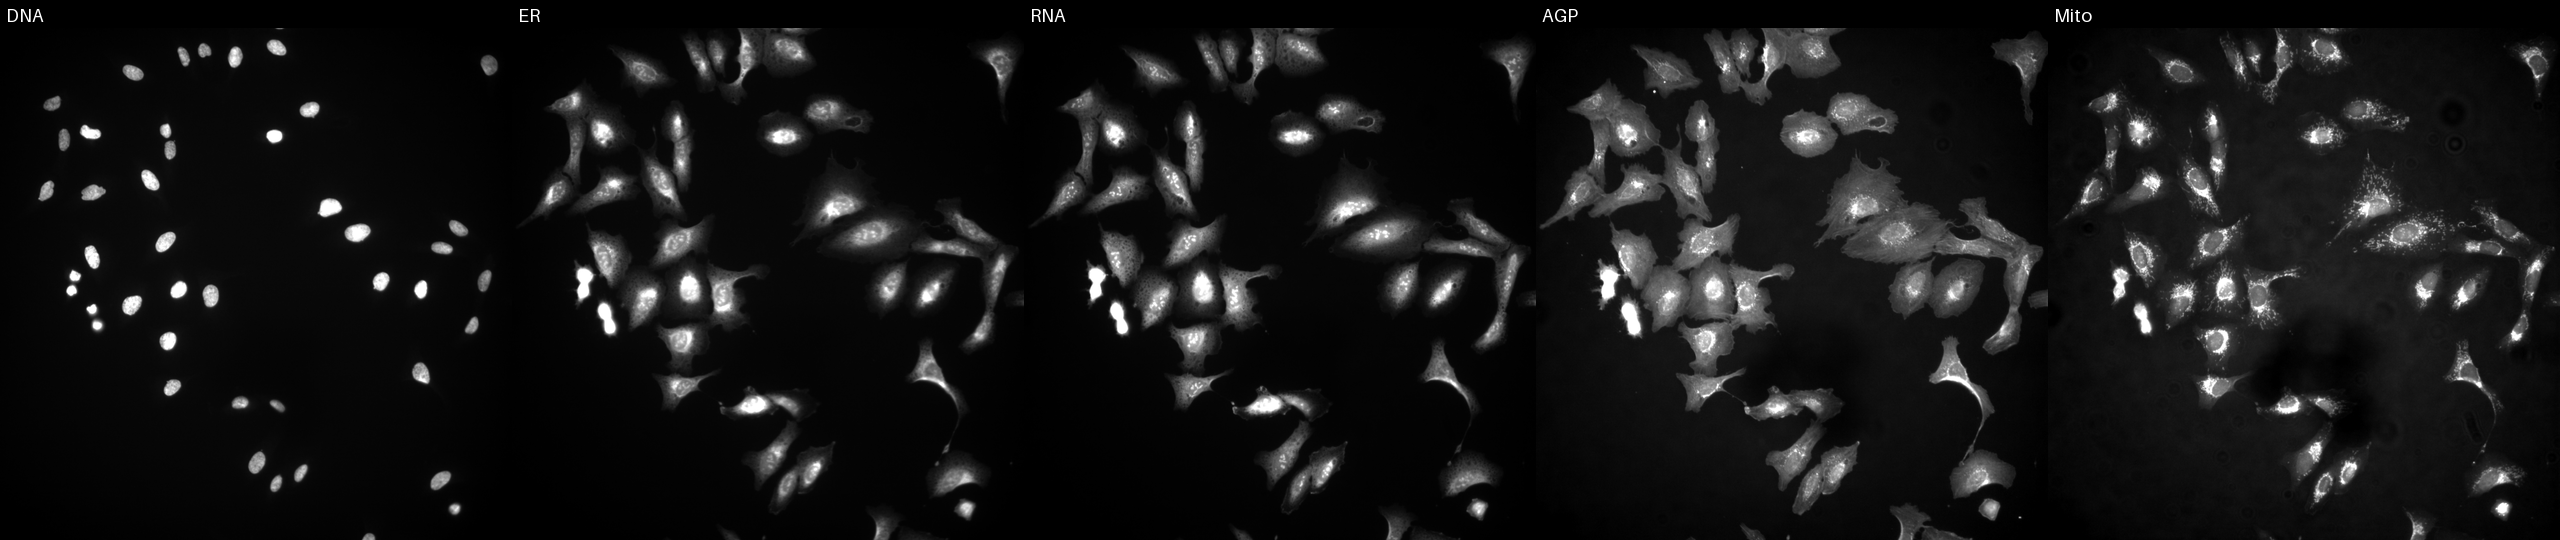
High-content fluorescence microscopy (Cell Painting). Cell line: U2OS. Perturbation: overexpressing SLC39A3 via ORF transduction. Panels show, left to right, Hoechst 33342, concanavalin A, SYTO 14, phalloidin and WGA, MitoTracker. Source 4, plate BR00124790, well O15.